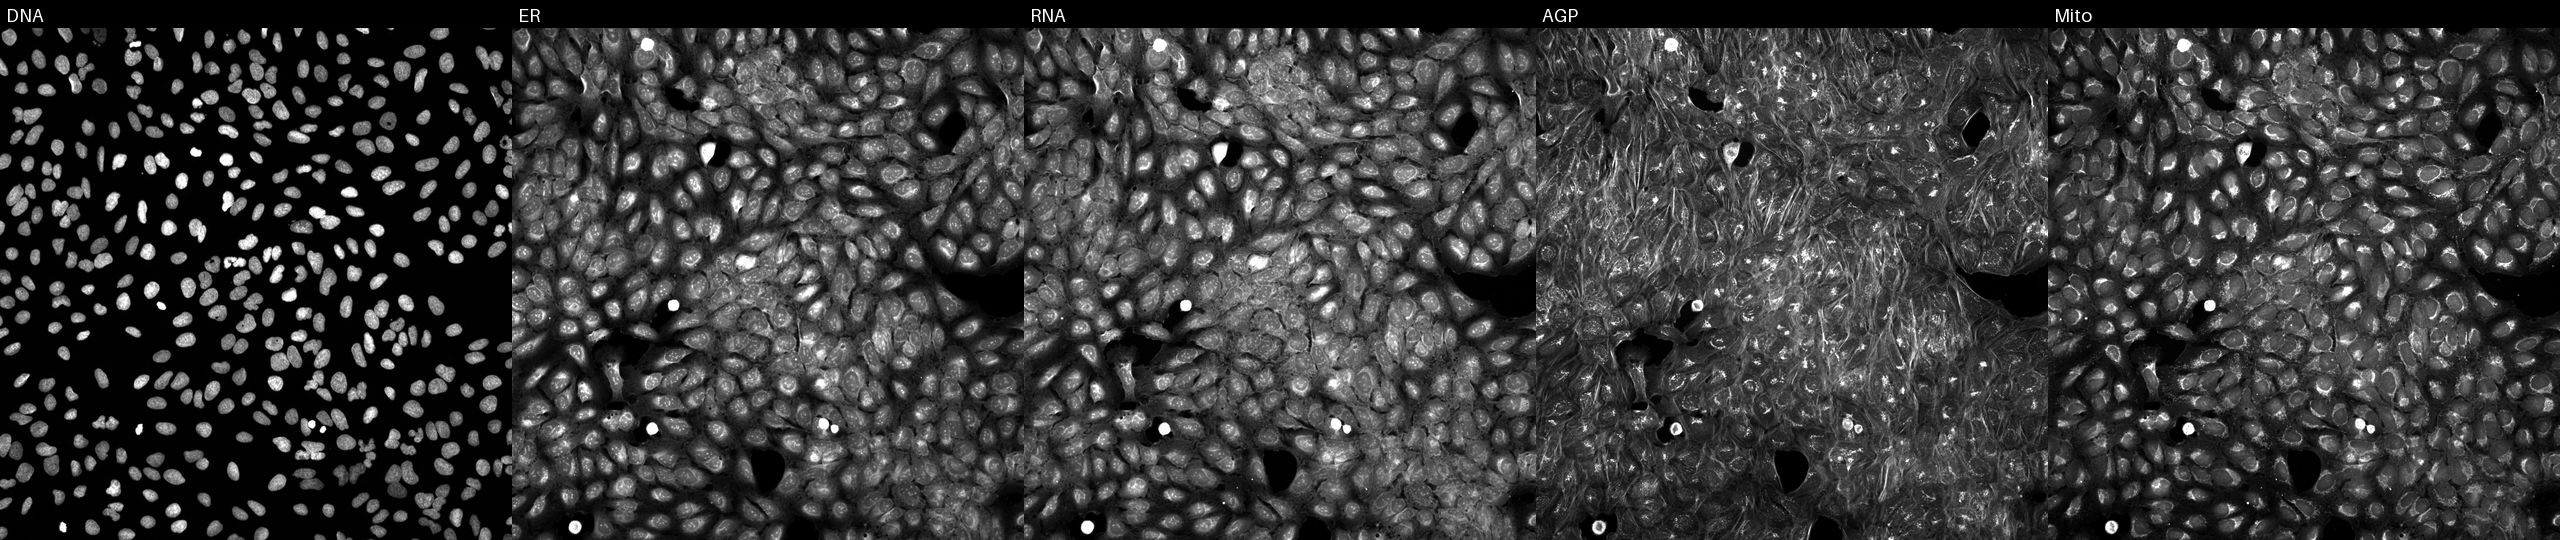
U2OS cells, Cell Painting assay, treated with a small-molecule compound (InChIKey VPARCDQQAQRNAS-UHFFFAOYSA-N) [SMILES: Cc1ccc(N(CC(=O)NC(C)(C)C)C(=O)C[S+]([O-])CC(=O)Nc2ccc(F)cc2)cc1]. The five panels, left to right, show DNA (nuclei); ER (endoplasmic reticulum); RNA (nucleoli and cytoplasmic RNA); AGP (actin cytoskeleton, Golgi, and plasma membrane); Mito (mitochondria). Each panel is percentile-stretched 16-bit fluorescence.